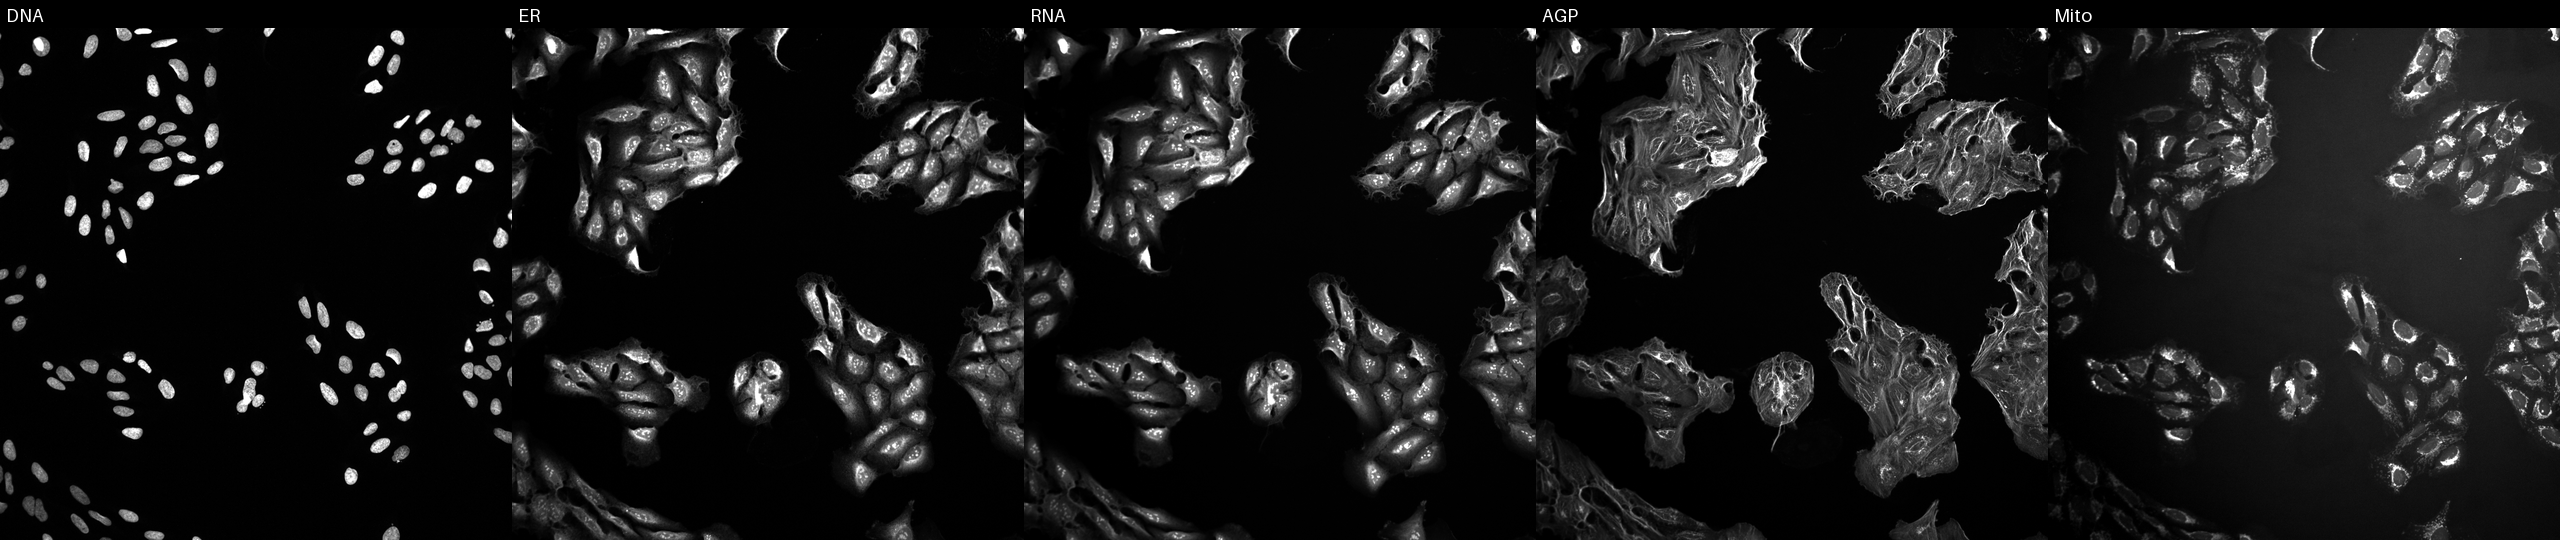
High-content fluorescence microscopy (Cell Painting). Cell line: U2OS. Perturbation: perturbed with a small-molecule compound (InChIKey NMUSYJAQQFHJEW-UHFFFAOYSA-N) (JUMP id JCP2022_060040). The five panels, left to right, show DNA (nuclei); ER (endoplasmic reticulum); RNA (nucleoli and cytoplasmic RNA); AGP (actin cytoskeleton, Golgi, and plasma membrane); Mito (mitochondria). Source 10, plate Dest210726-160150, well H20.